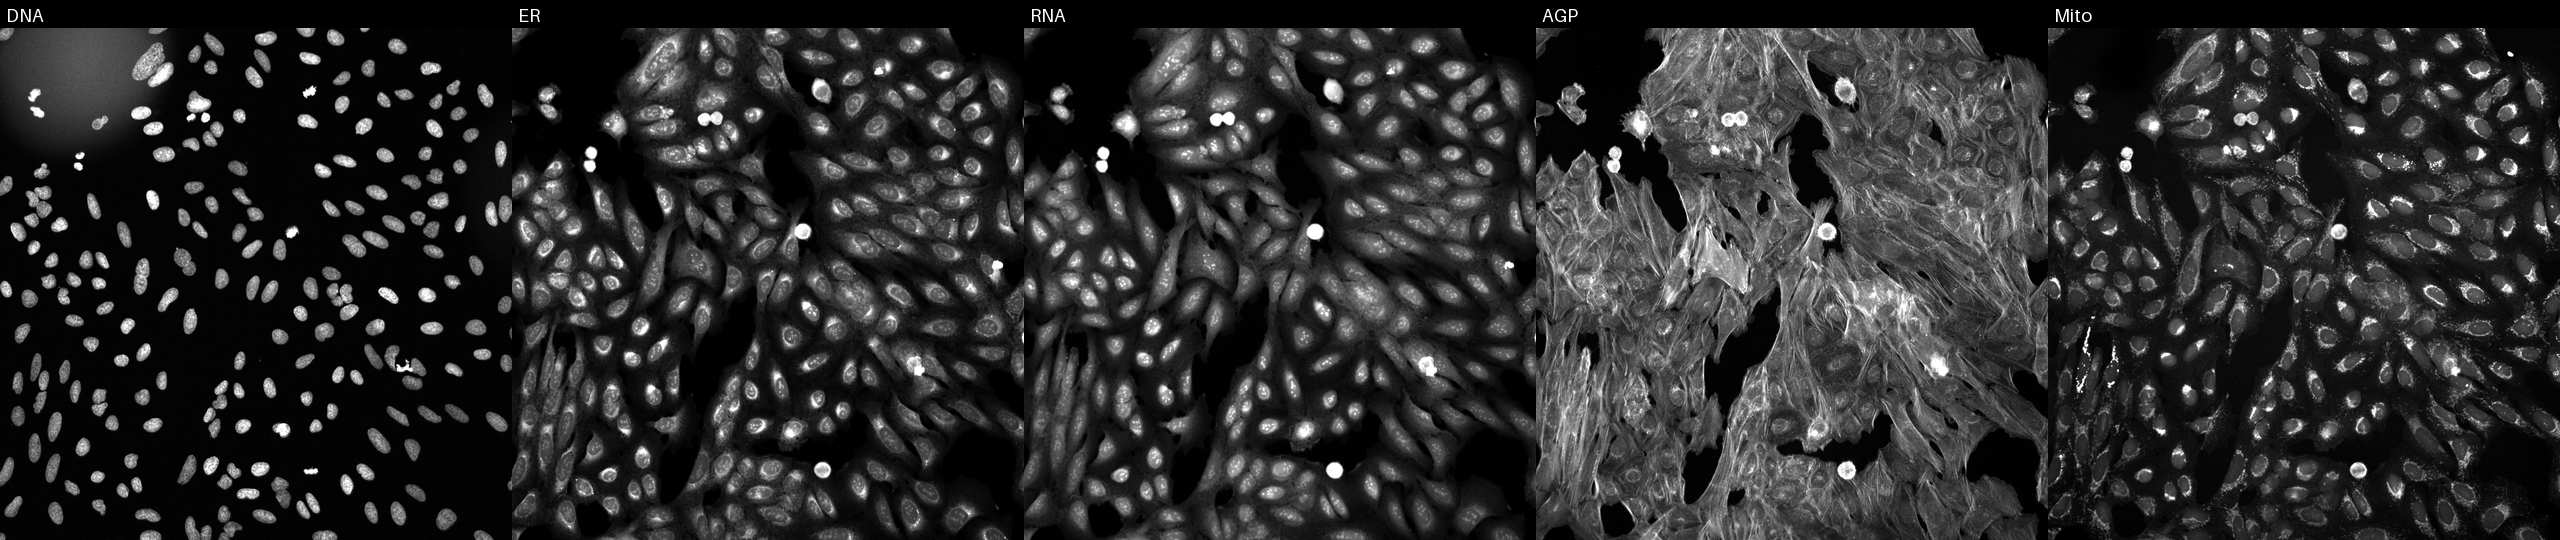
JUMP Cell Painting — TARGET2 plate. U2OS cells treated with DMSO vehicle only (negative control). The five panels, left to right, show Hoechst 33342, concanavalin A, SYTO 14, phalloidin and WGA, MitoTracker.